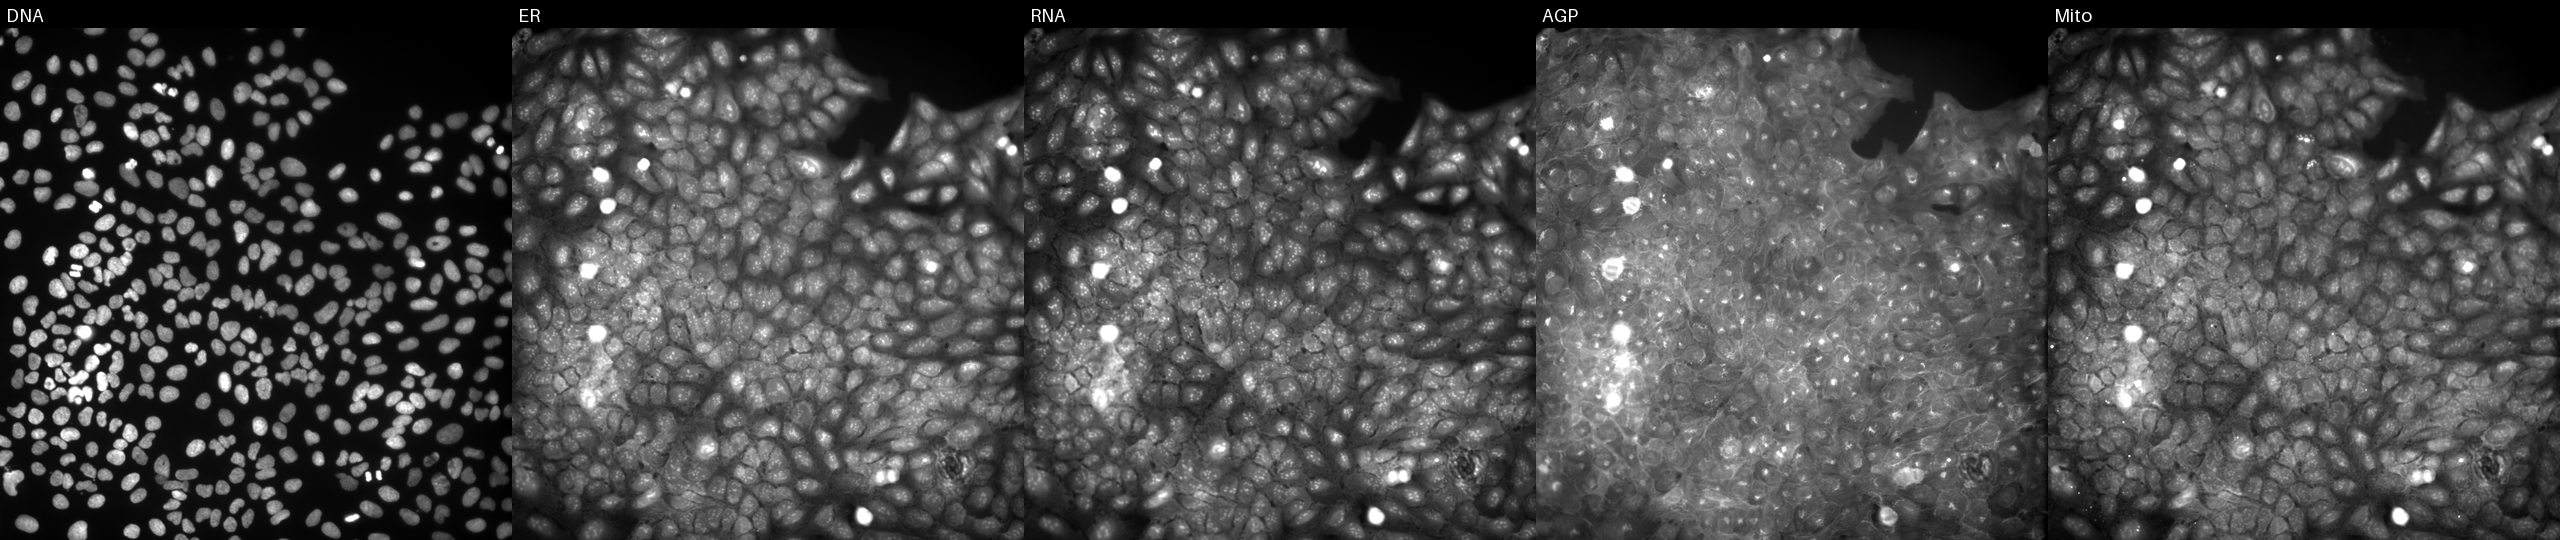
U2OS cells, Cell Painting assay, perturbed with a small-molecule compound [SMILES: CC(=O)OCC#CCSc1nnc(-c2ccc(Br)cc2)o1]. The five panels, left to right, show DNA (nuclei); ER (endoplasmic reticulum); RNA (nucleoli and cytoplasmic RNA); AGP (actin cytoskeleton, Golgi, and plasma membrane); Mito (mitochondria). Each panel is percentile-stretched 16-bit fluorescence.